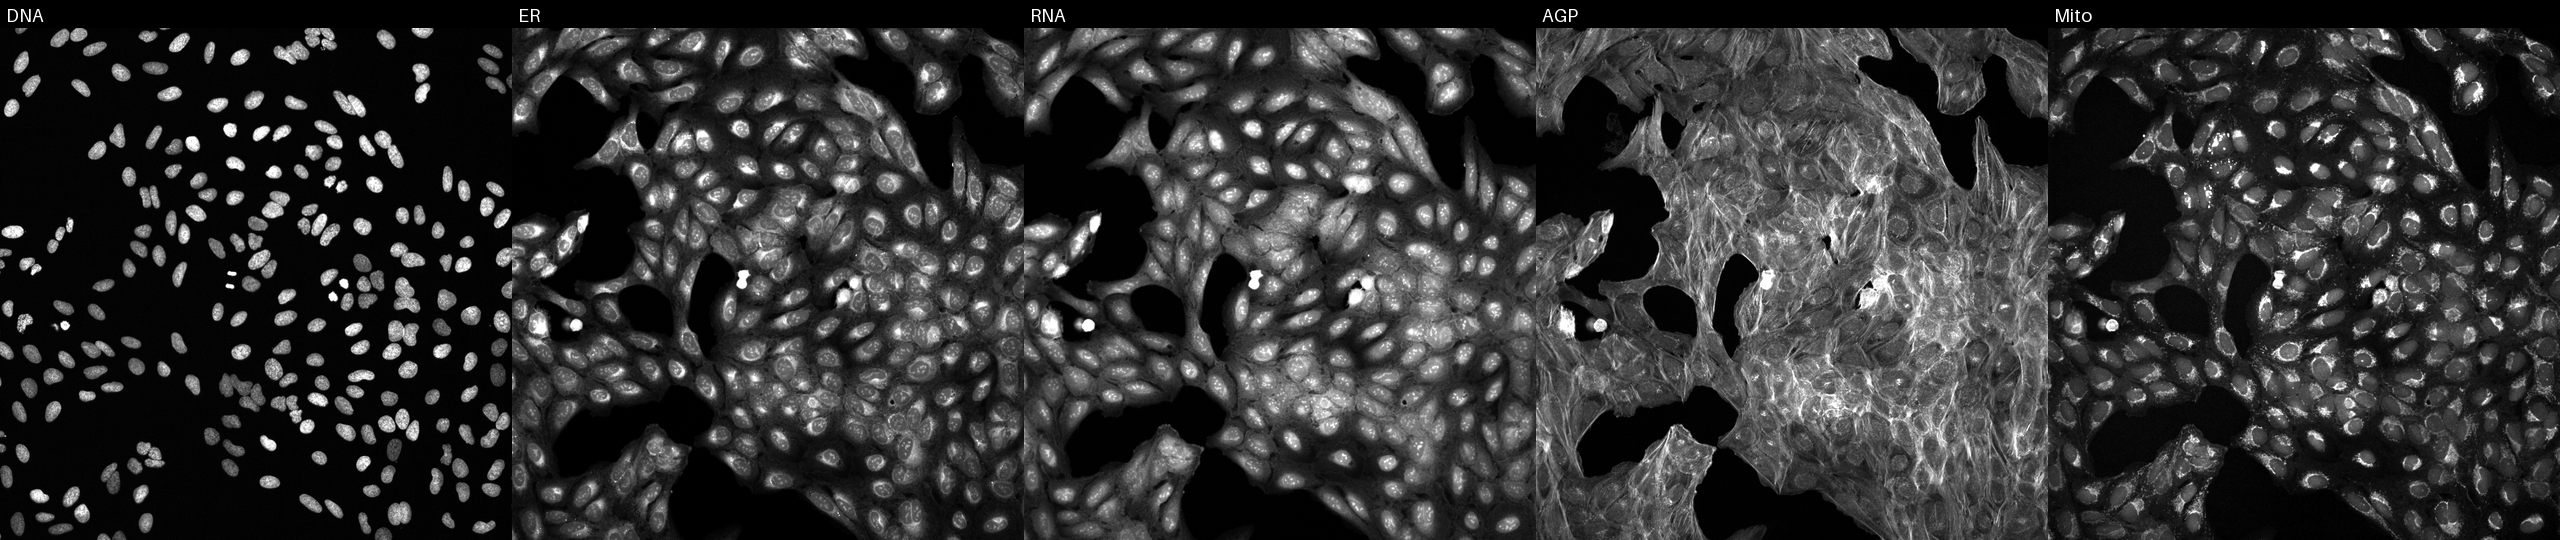
The five panels, left to right, show Hoechst 33342, concanavalin A, SYTO 14, phalloidin and WGA, MitoTracker. U2OS osteosarcoma cells exposed to a small-molecule compound (InChIKey ROBYKNONIPZMTK-UHFFFAOYSA-N) (JUMP id JCP2022_079617). Cell Painting assay, JUMP-CP dataset. Source 6, plate 110000293093, well B05.